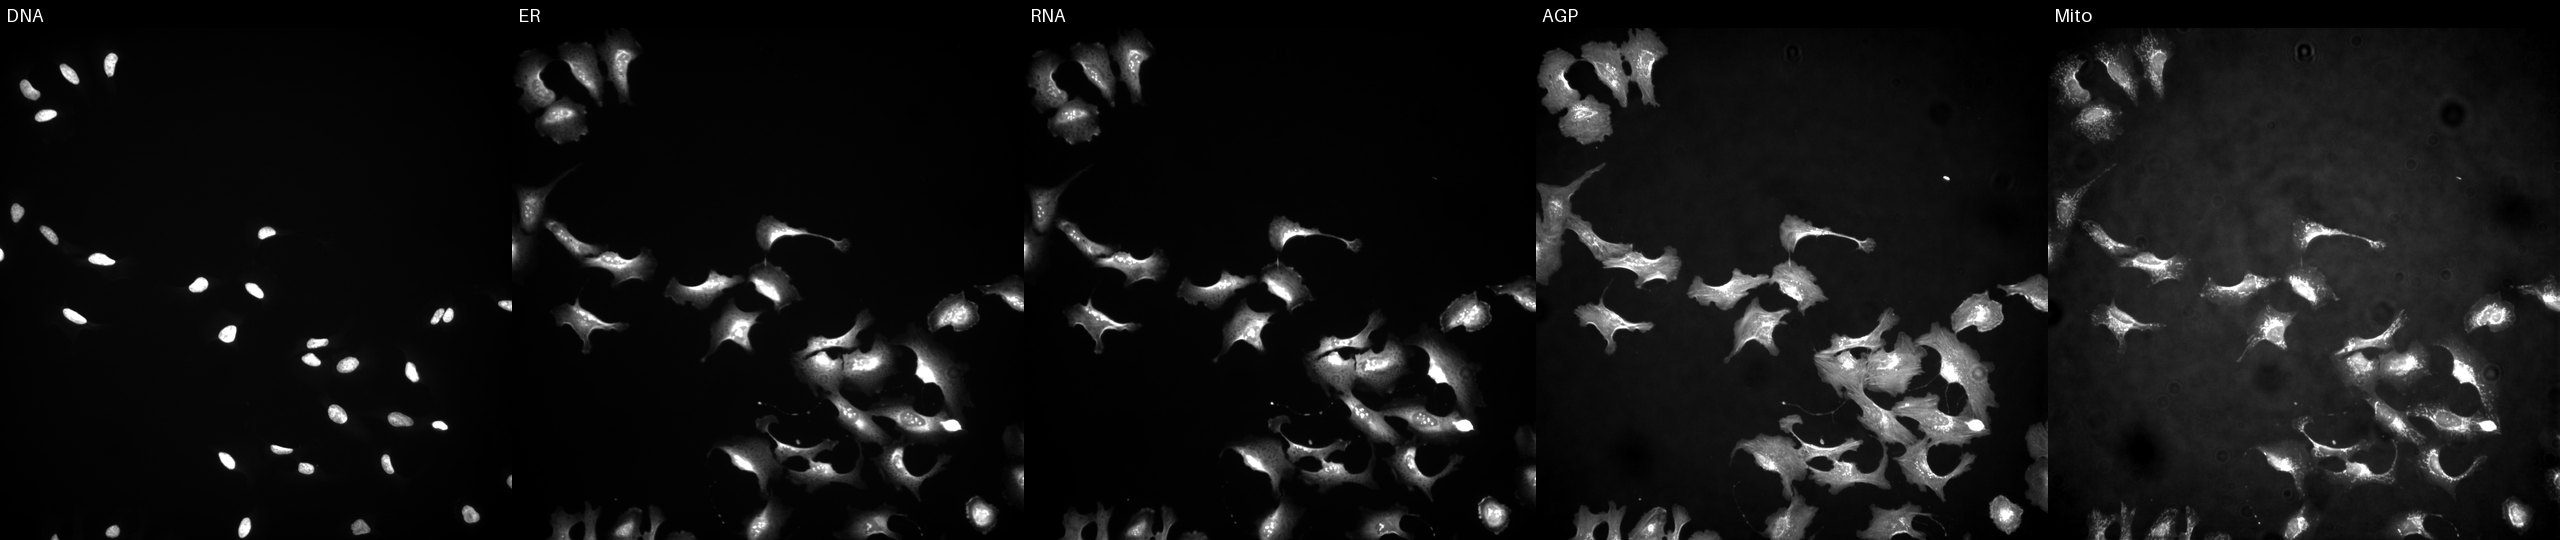
Channels (left→right): DNA (nuclei); ER (endoplasmic reticulum); RNA (nucleoli and cytoplasmic RNA); AGP (actin cytoskeleton, Golgi, and plasma membrane); Mito (mitochondria). U2OS osteosarcoma cells overexpressing XLOC_005244 via ORF transduction (JUMP id JCP2022_909862). Cell Painting assay, JUMP-CP dataset.